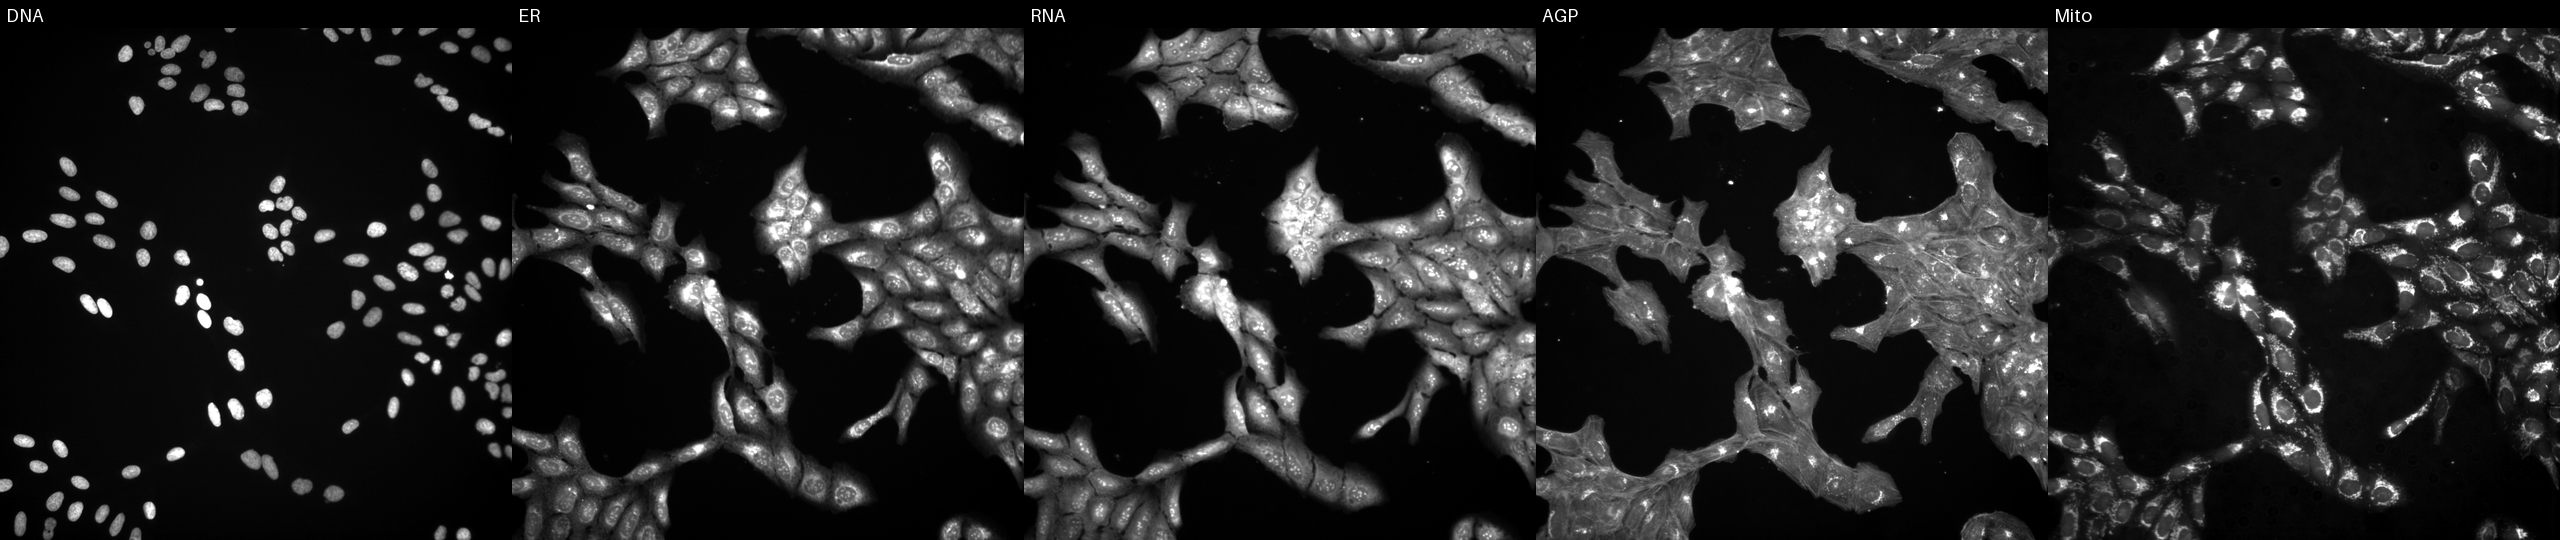
Panels show, left to right, DNA, ER, RNA, AGP, and Mito. U2OS osteosarcoma cells exposed to the positive-control compound aloxistatin. Cell Painting assay, JUMP-CP dataset. Source 3, plate BR5867a3, well M24.